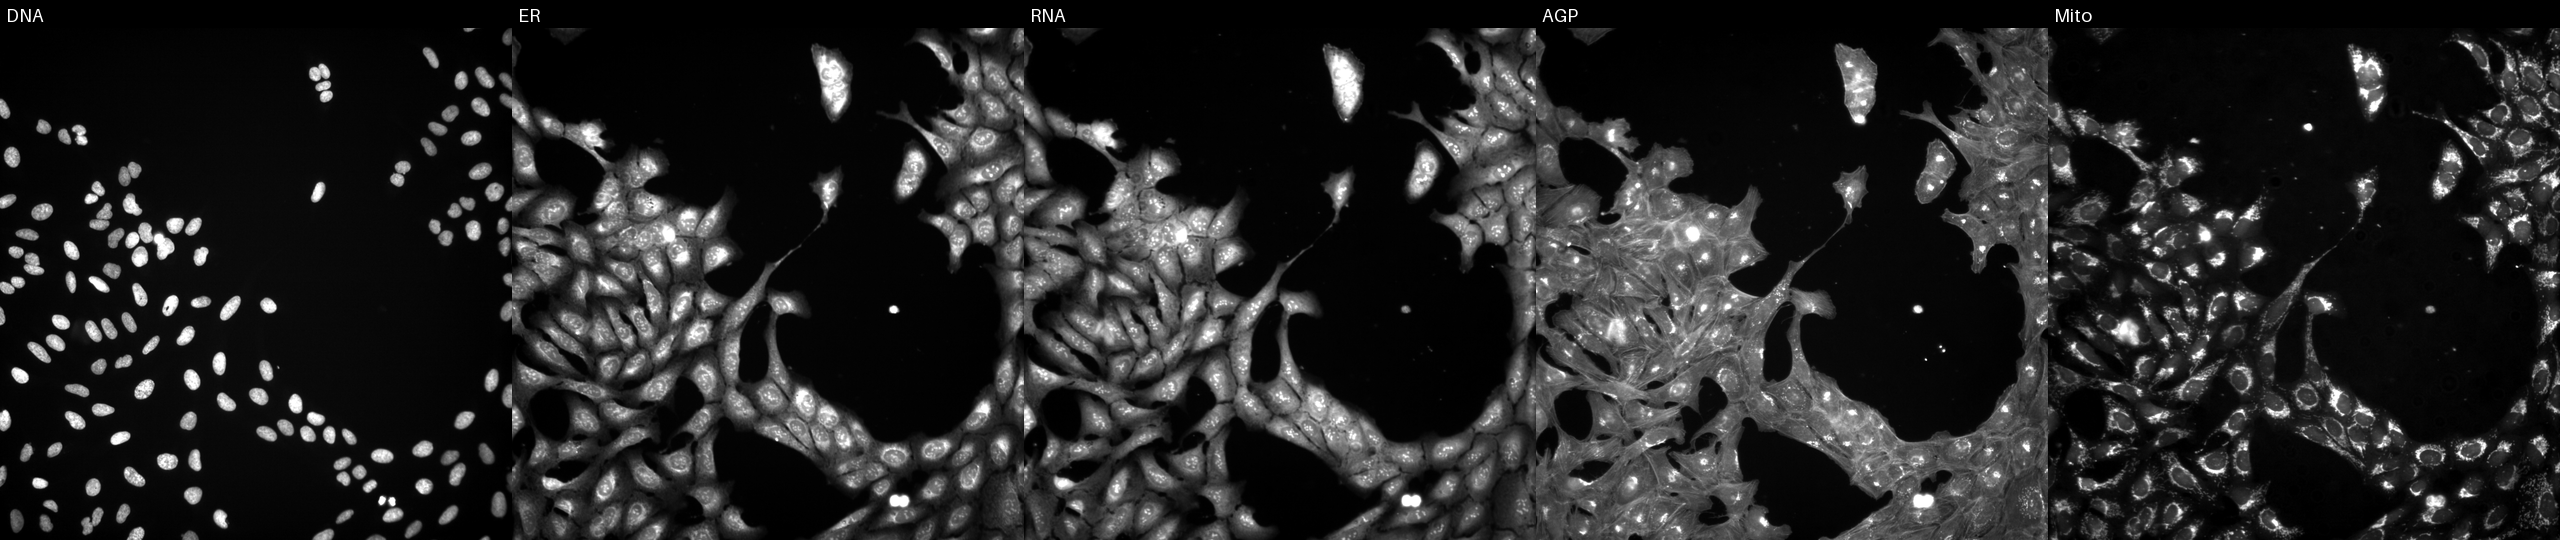
JUMP Cell Painting — COMPOUND plate. U2OS cells perturbed with a small-molecule compound. Channels (left→right): Hoechst 33342, concanavalin A, SYTO 14, phalloidin and WGA, MitoTracker. Source 3, plate BR5867a3, well J03.